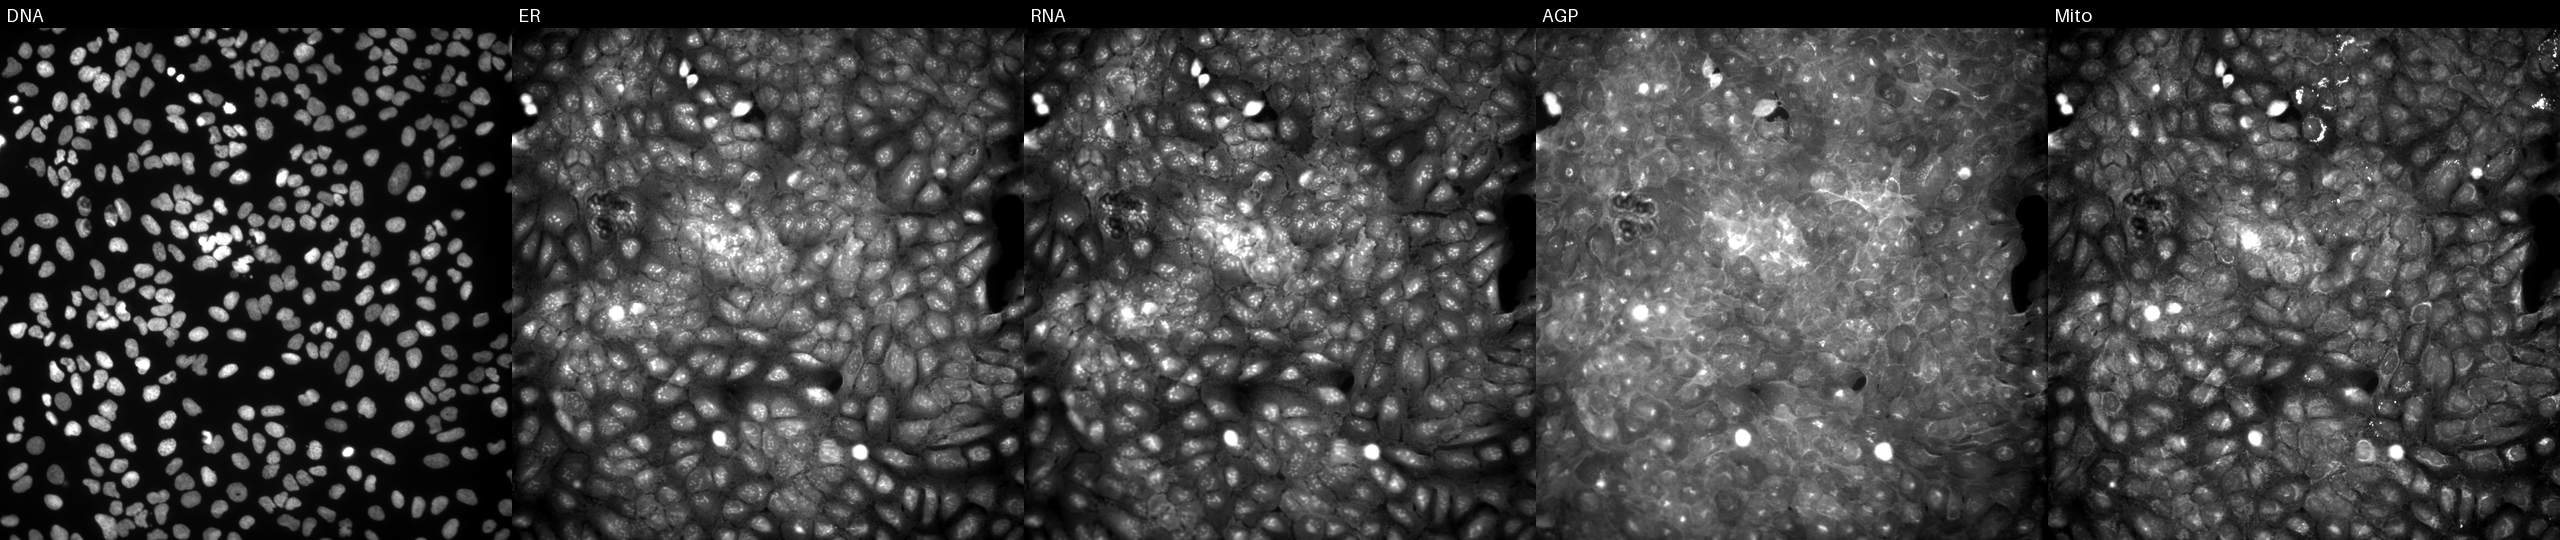
High-content fluorescence microscopy (Cell Painting). Cell line: U2OS. Perturbation: exposed to DMSO alone as a negative control. From left to right: DNA, ER, RNA, AGP, and Mito.